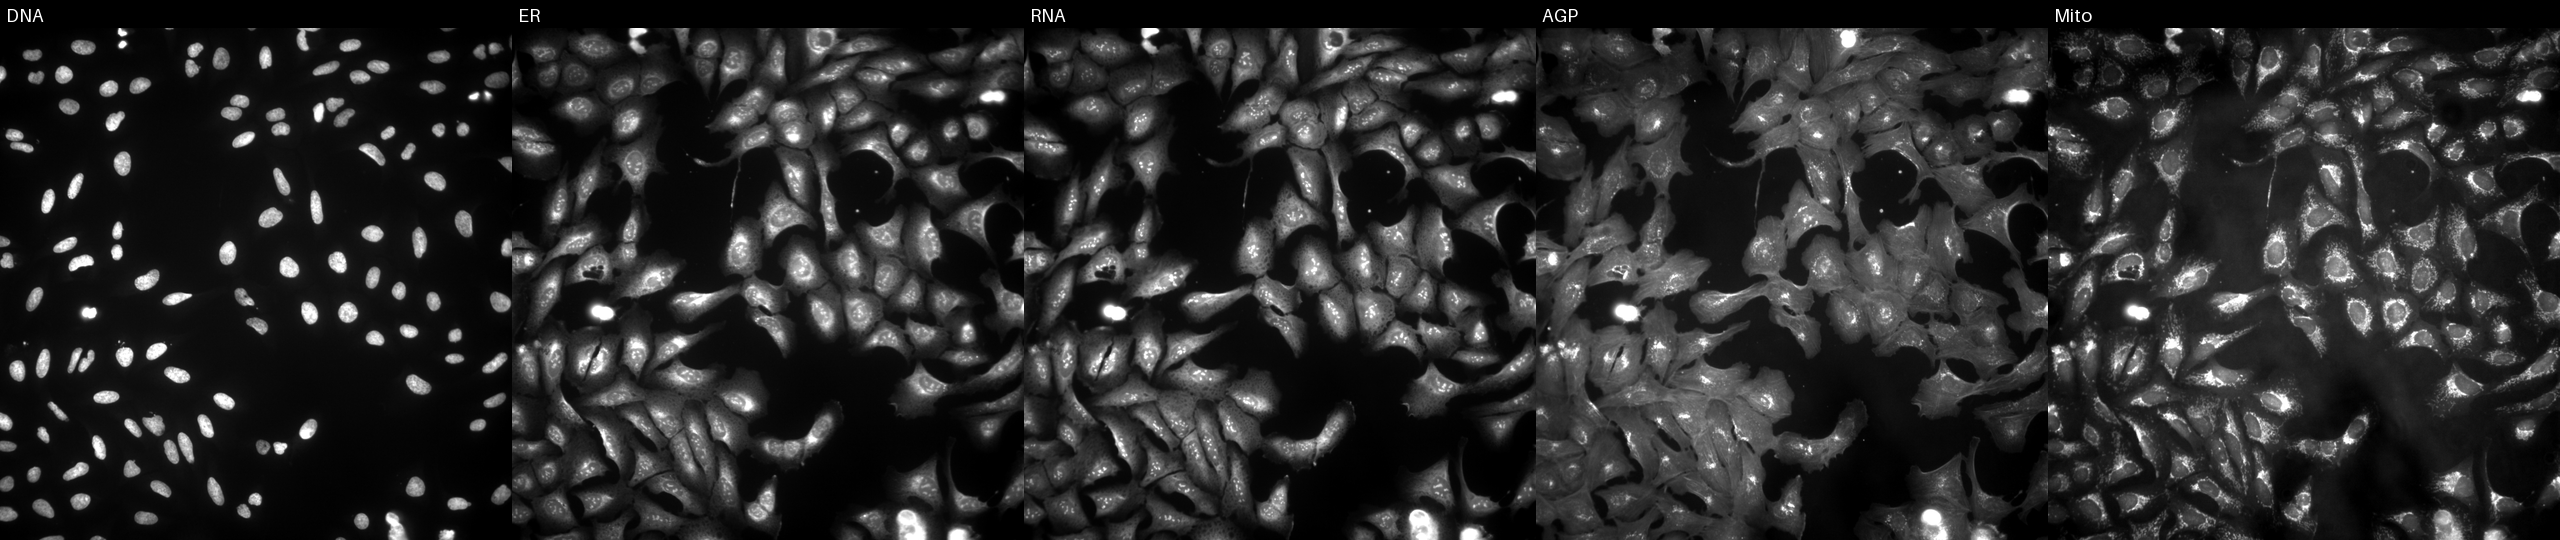
JUMP Cell Painting — ORF plate. U2OS cells overexpressing CSMD2 via ORF transduction (JUMP id JCP2022_912155). From left to right: DNA (nuclei); ER (endoplasmic reticulum); RNA (nucleoli and cytoplasmic RNA); AGP (actin cytoskeleton, Golgi, and plasma membrane); Mito (mitochondria).